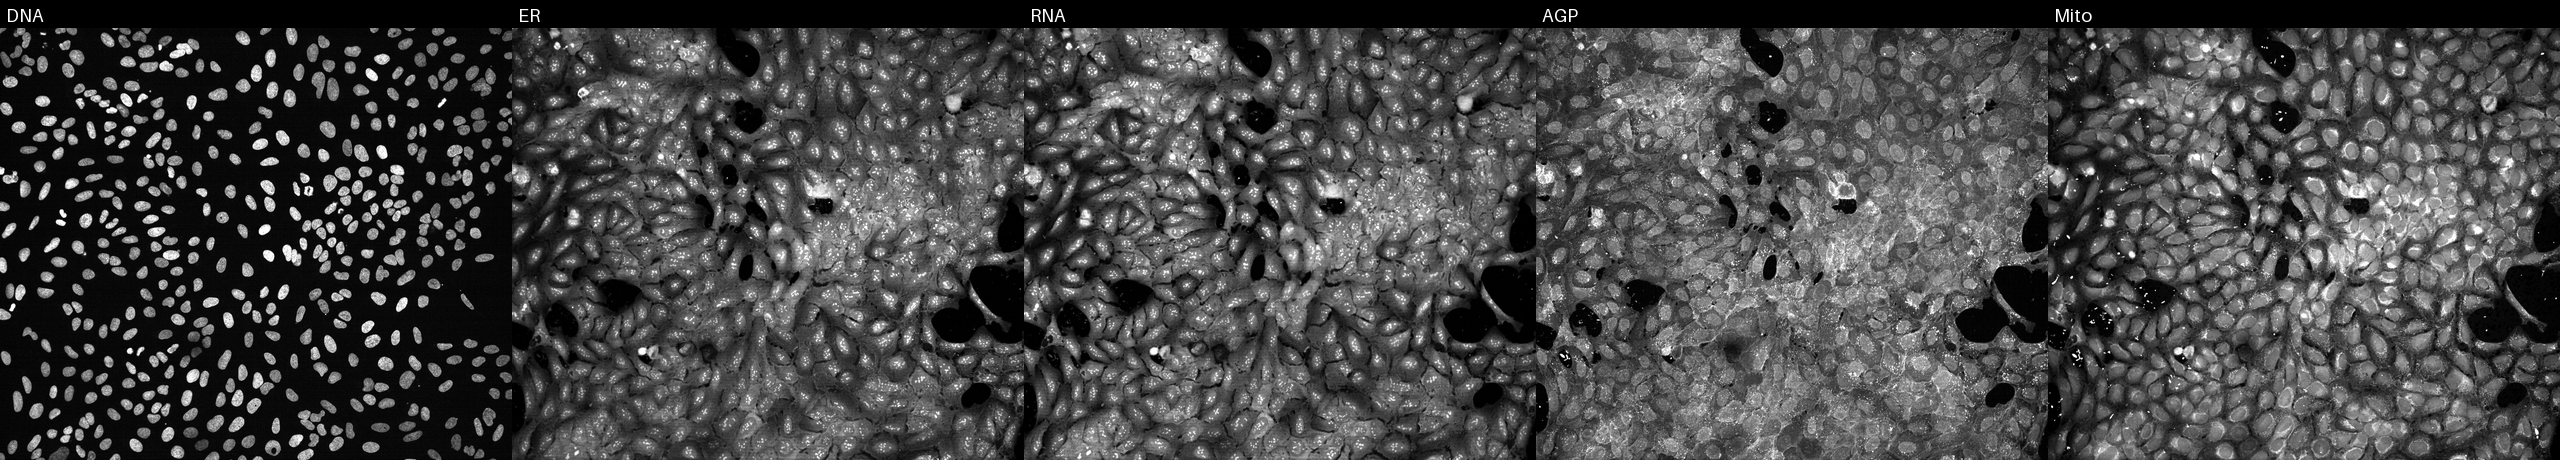
Five-channel Cell Painting image of U2OS cells treated with dexamethasone (positive-control compound) (JUMP id JCP2022_025848). Panels show, left to right, DNA, ER, RNA, AGP, and Mito. Source 13, plate CP-CC9-R1-01, well C01.